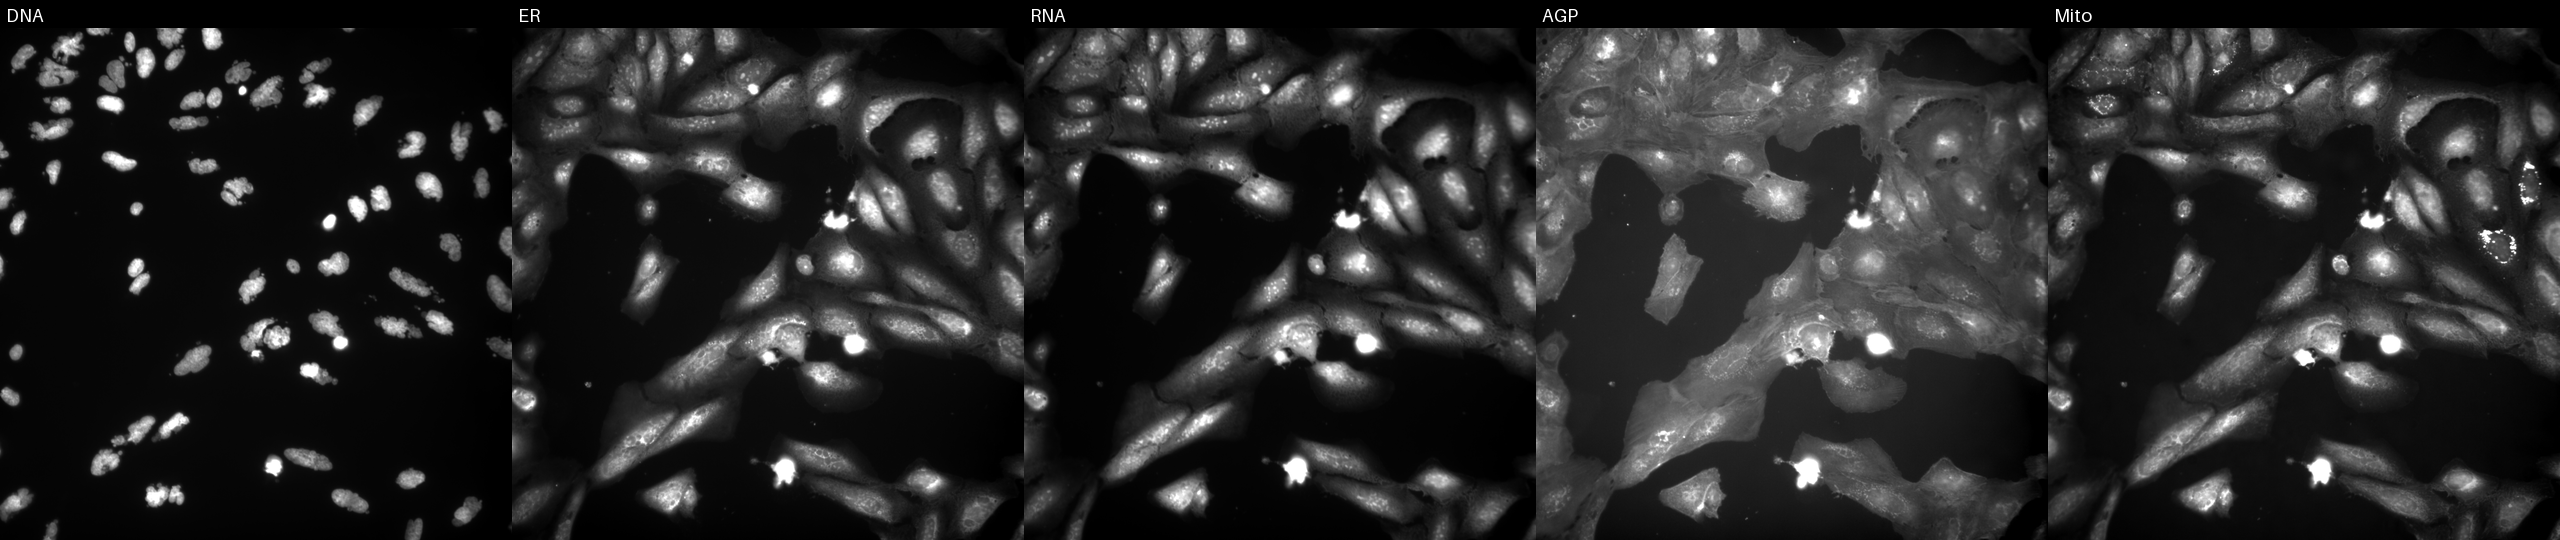
This image strip shows the five Cell Painting channels for a single field of U2OS cells treated with AMG900 (positive-control compound). Panels show, left to right, Hoechst 33342, concanavalin A, SYTO 14, phalloidin and WGA, MitoTracker.